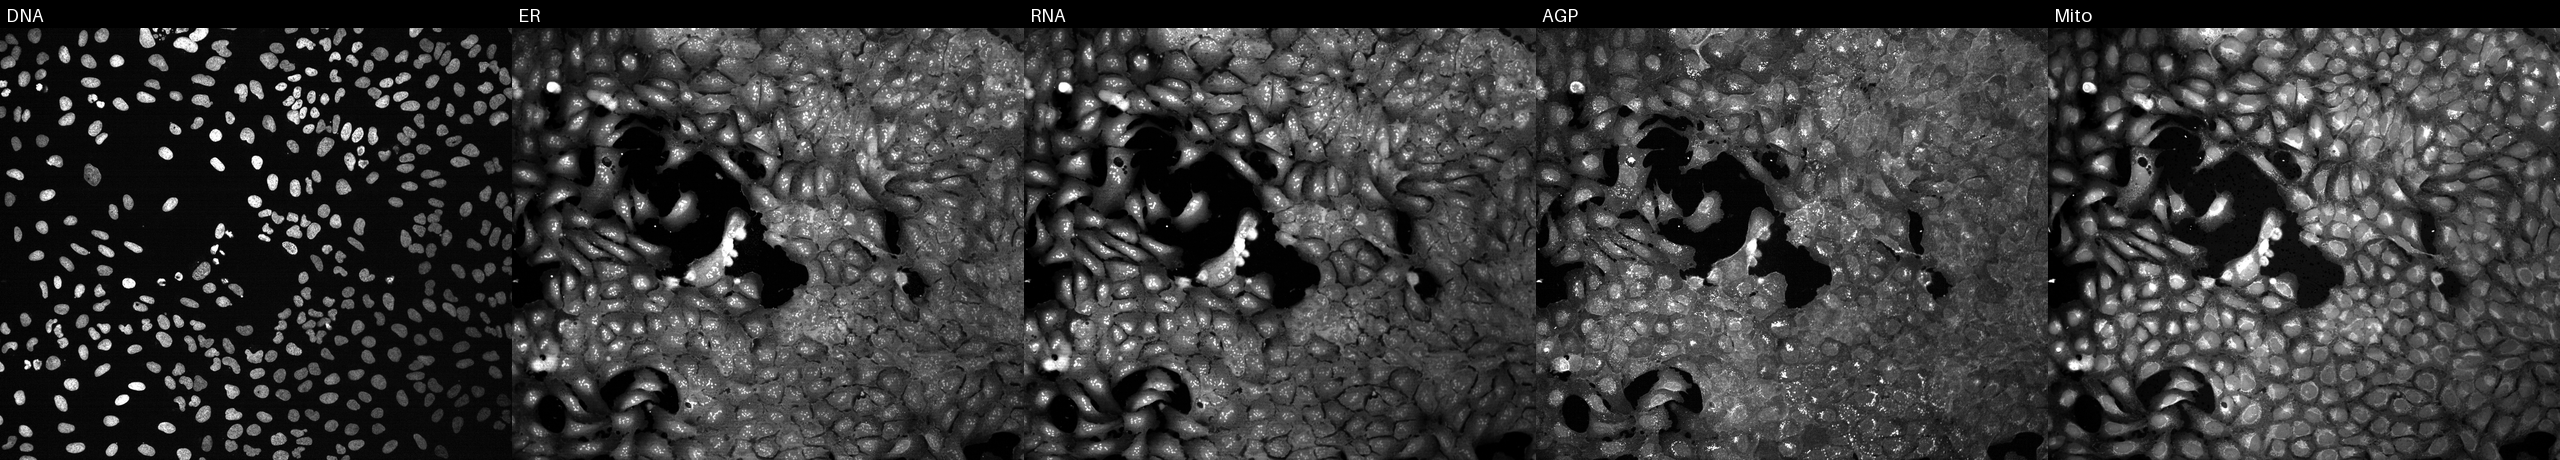
Panels show, left to right, DNA, ER, RNA, AGP, and Mito. U2OS osteosarcoma cells CRISPR-edited to disrupt PLA2G4D. Cell Painting assay, JUMP-CP dataset.